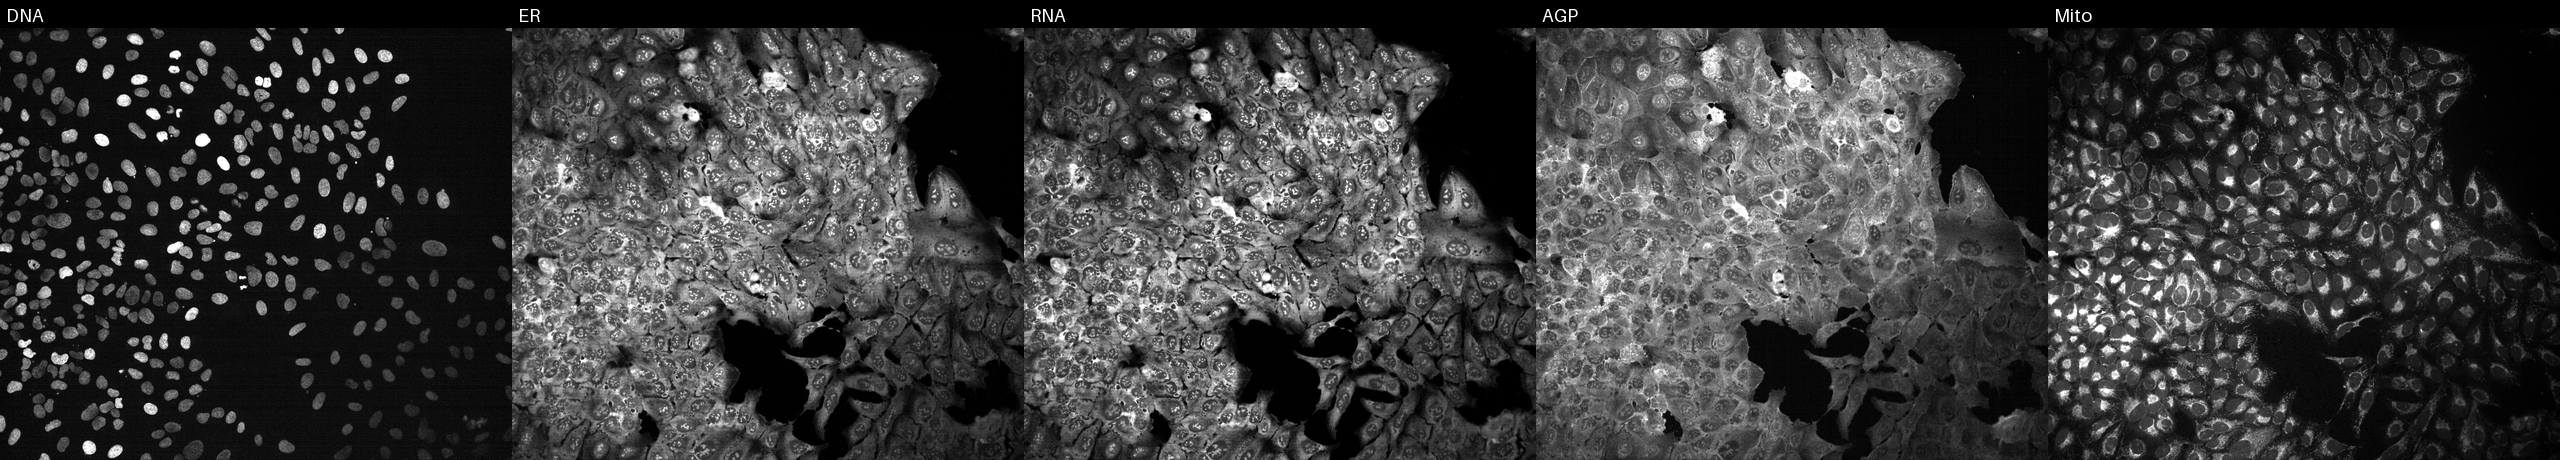
Panels show, left to right, DNA (nuclei); ER (endoplasmic reticulum); RNA (nucleoli and cytoplasmic RNA); AGP (actin cytoskeleton, Golgi, and plasma membrane); Mito (mitochondria). U2OS osteosarcoma cells with NAAA knocked out by CRISPR. Cell Painting assay, JUMP-CP dataset.